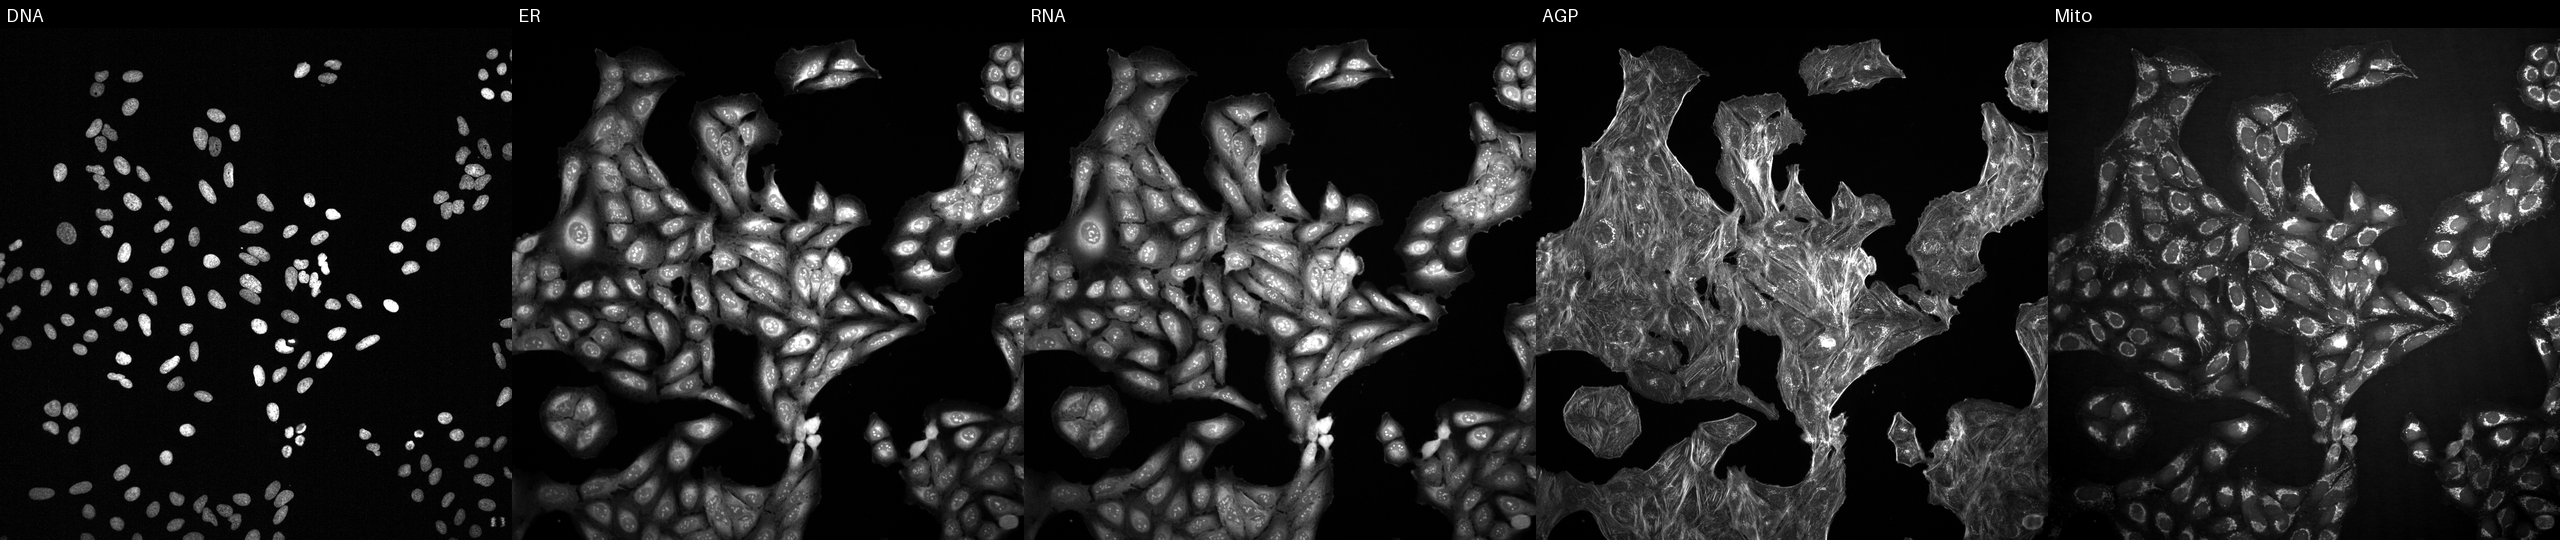
High-content fluorescence microscopy (Cell Painting). Cell line: U2OS. Perturbation: with an unidentified perturbation (not annotated in JUMP metadata). From left to right: Hoechst 33342, concanavalin A, SYTO 14, phalloidin and WGA, MitoTracker. Source 2, plate 1053601763, well B04.